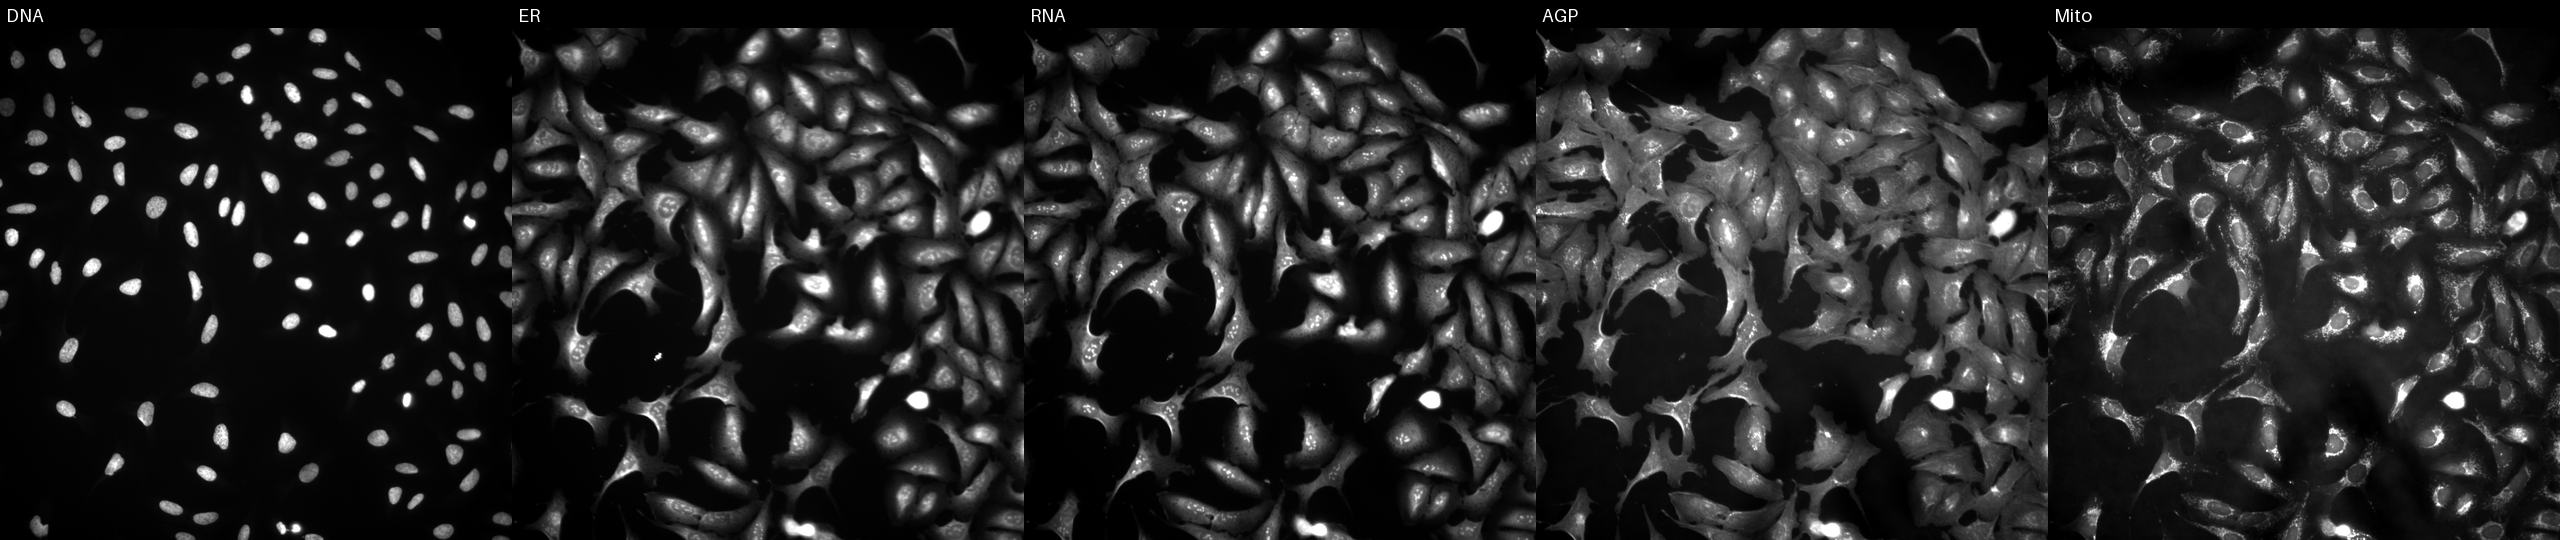
U2OS cells, Cell Painting assay, transduced with an ORF construct for NAGK (JUMP id JCP2022_911404). The five panels, left to right, show DNA (nuclei); ER (endoplasmic reticulum); RNA (nucleoli and cytoplasmic RNA); AGP (actin cytoskeleton, Golgi, and plasma membrane); Mito (mitochondria). Each panel is percentile-stretched 16-bit fluorescence.